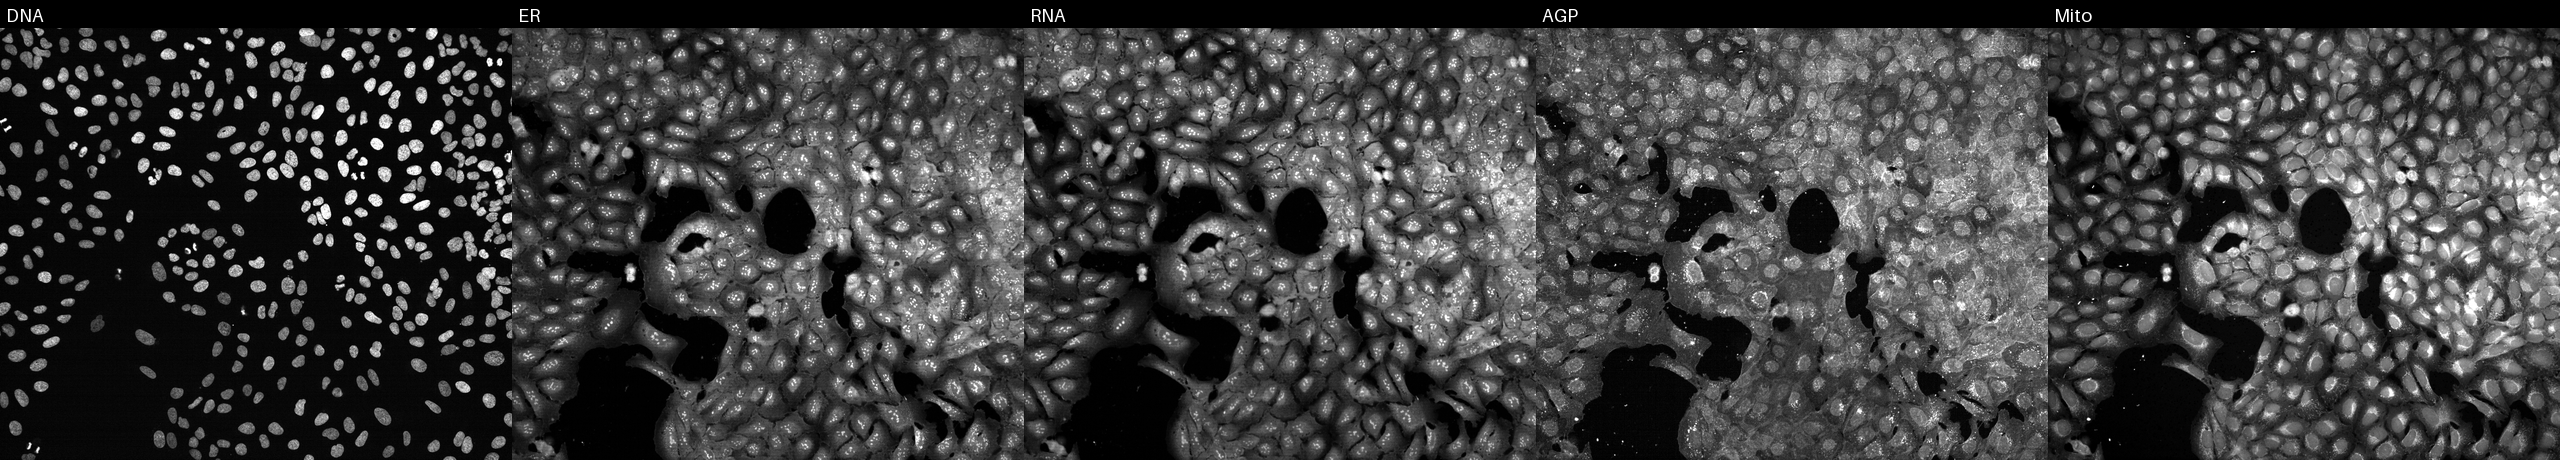
High-content fluorescence microscopy (Cell Painting). Cell line: U2OS. Perturbation: with a non-targeting CRISPR guide (negative control) (JUMP id JCP2022_800002). From left to right: DNA (nuclei); ER (endoplasmic reticulum); RNA (nucleoli and cytoplasmic RNA); AGP (actin cytoskeleton, Golgi, and plasma membrane); Mito (mitochondria). Source 13, plate CP-CC9-R1-02, well M02.